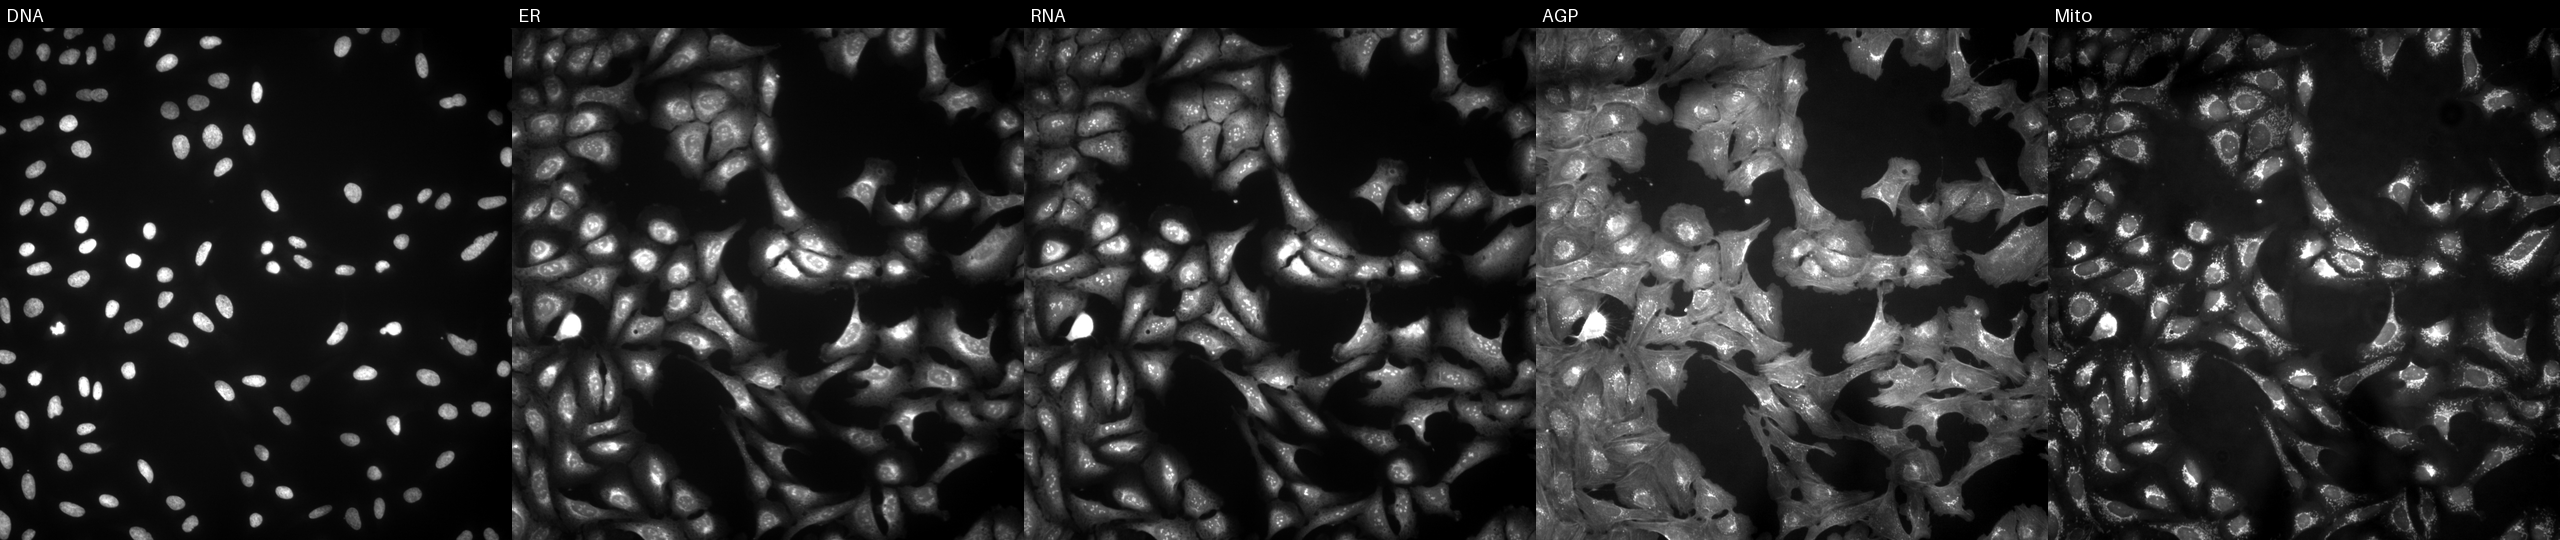
This image strip shows the five Cell Painting channels for a single field of U2OS cells overexpressing FMNL1 via ORF transduction. Panels show, left to right, DNA, ER, RNA, AGP, and Mito. Source 4, plate BR00123506, well A13.